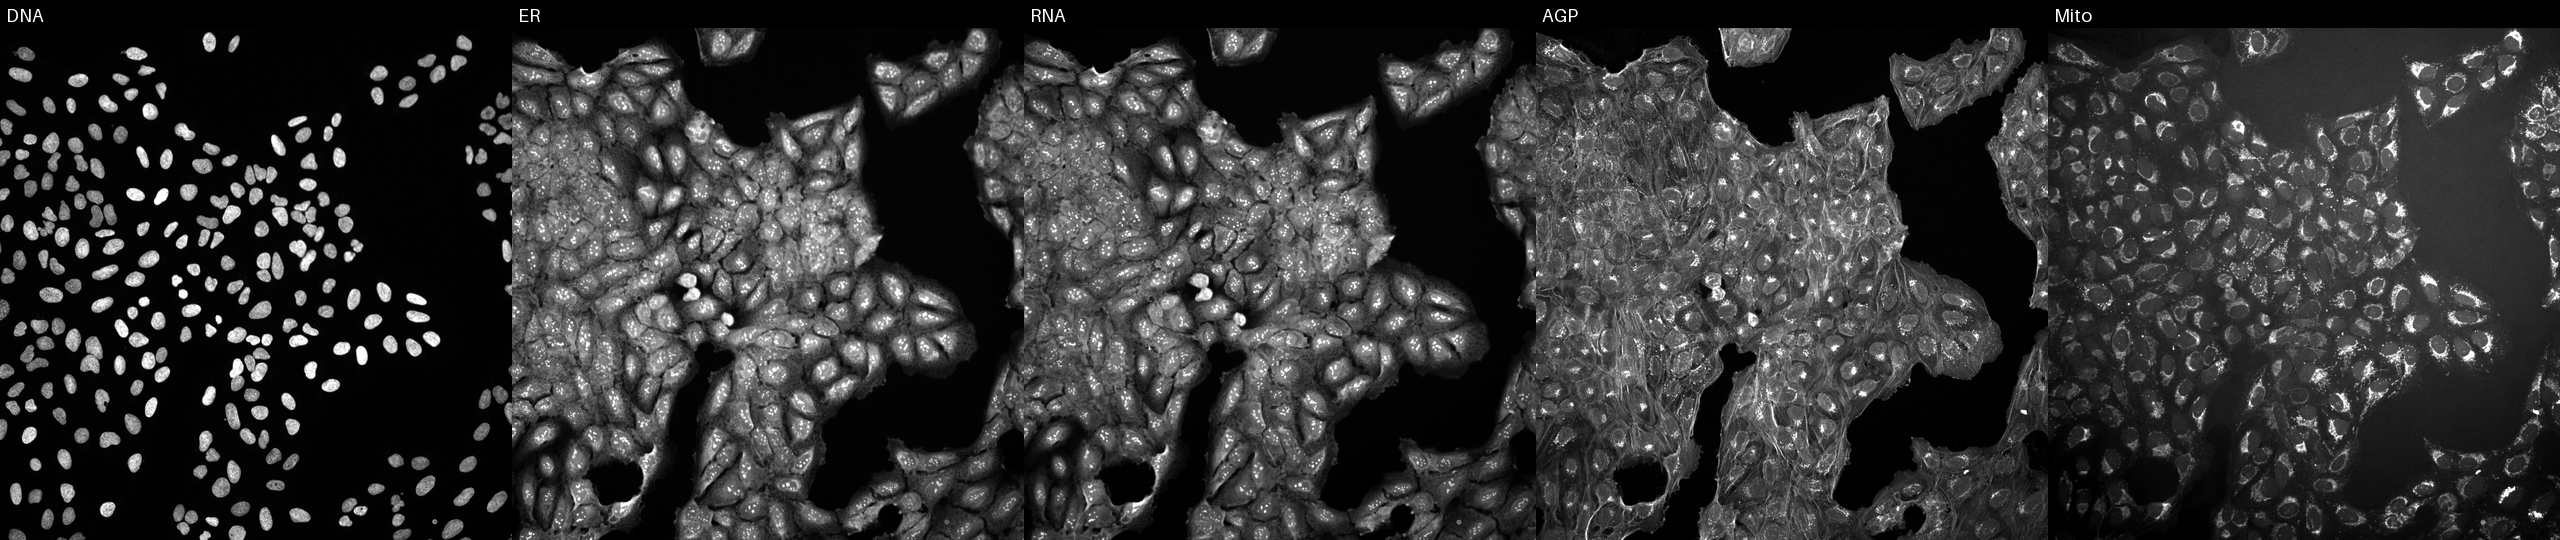
This image strip shows the five Cell Painting channels for a single field of U2OS cells in an empty control well (no perturbation). From left to right: DNA (nuclei); ER (endoplasmic reticulum); RNA (nucleoli and cytoplasmic RNA); AGP (actin cytoskeleton, Golgi, and plasma membrane); Mito (mitochondria). Source 10, plate Dest210531-152149, well B08.